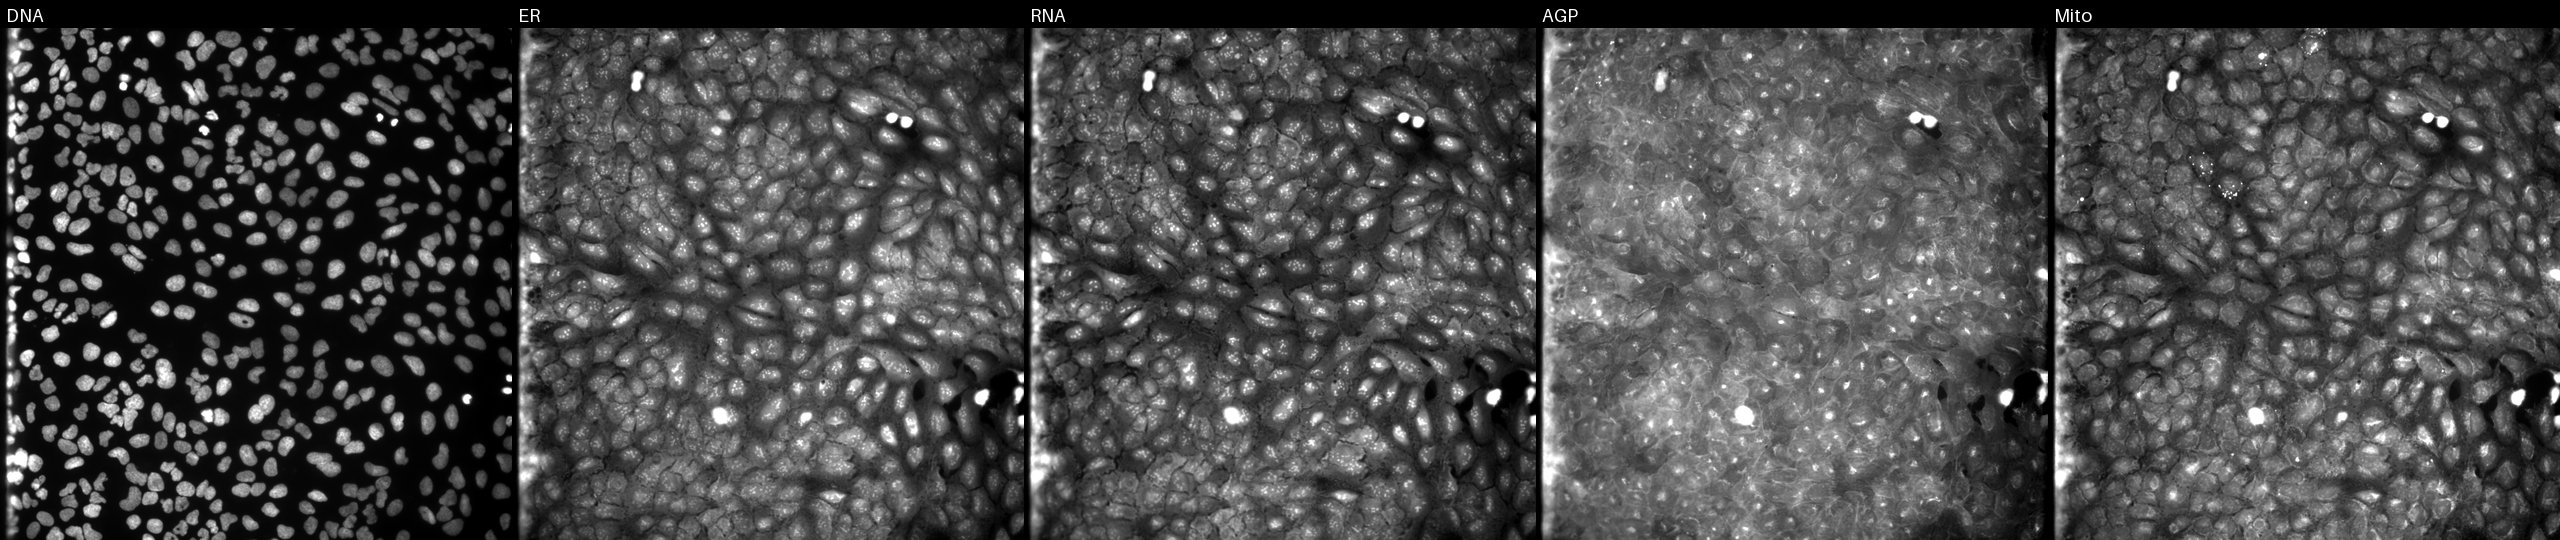
JUMP Cell Painting — COMPOUND plate. U2OS cells treated with a small-molecule compound (InChIKey KVAQWFKBVRFFBV-UHFFFAOYSA-N). Panels show, left to right, DNA, ER, RNA, AGP, and Mito. Source 9, plate GR00003382, well H17.